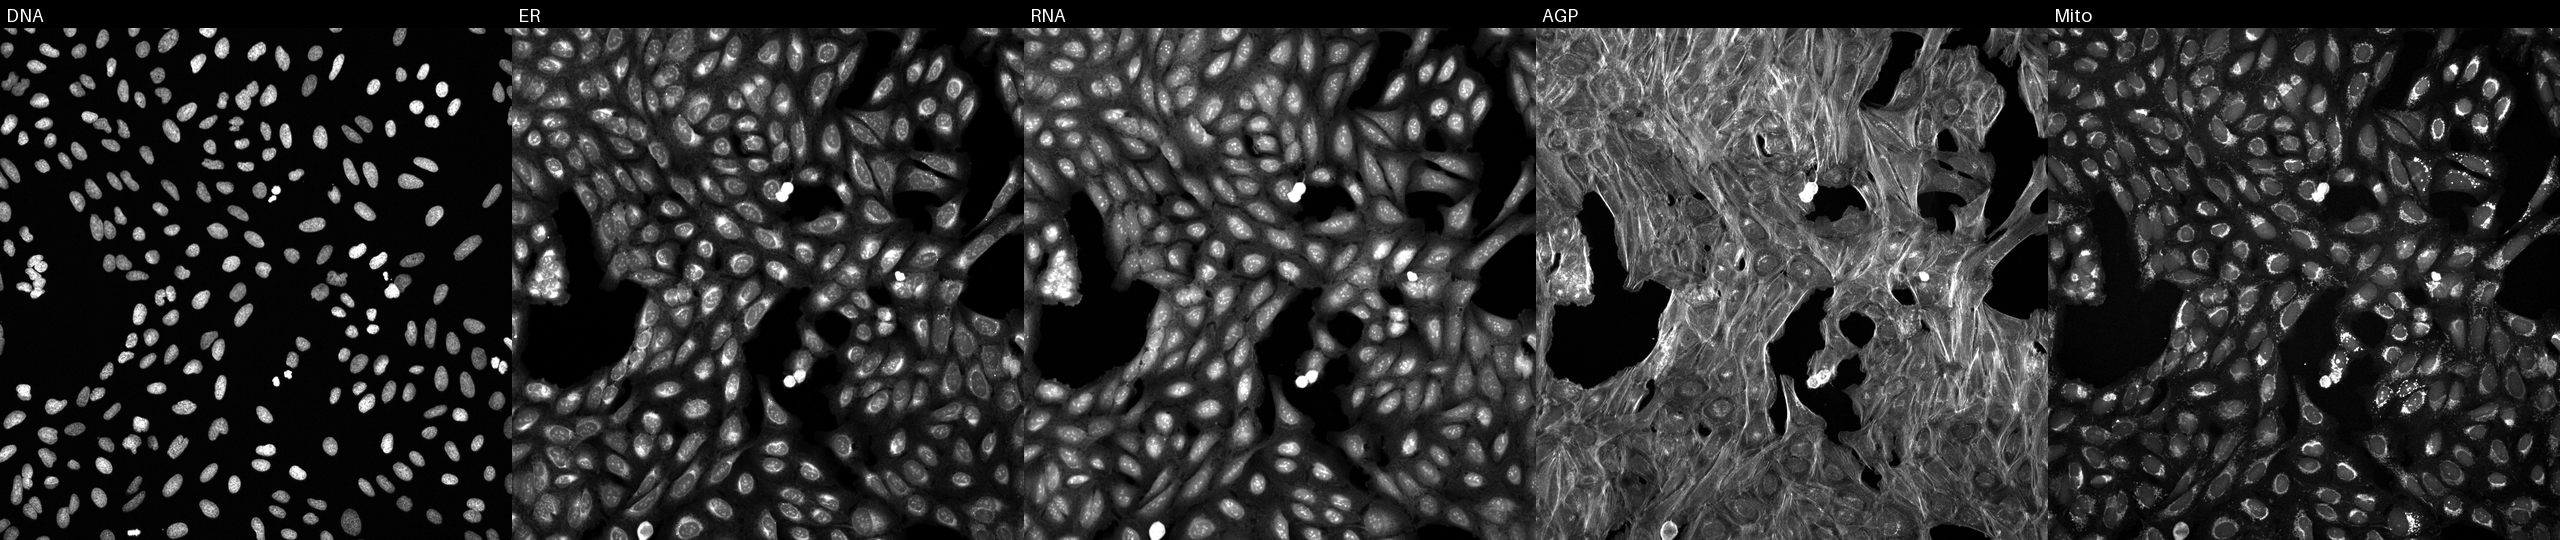
Five-channel Cell Painting image of U2OS cells treated with a small-molecule compound [SMILES: Cc1nc(N2CCC(C(=O)N3CCCC3)CC2)c2c(C)c(C)oc2n1] (JUMP id JCP2022_059486). From left to right: DNA (nuclei); ER (endoplasmic reticulum); RNA (nucleoli and cytoplasmic RNA); AGP (actin cytoskeleton, Golgi, and plasma membrane); Mito (mitochondria). Source 6, plate 110000293082, well L06.